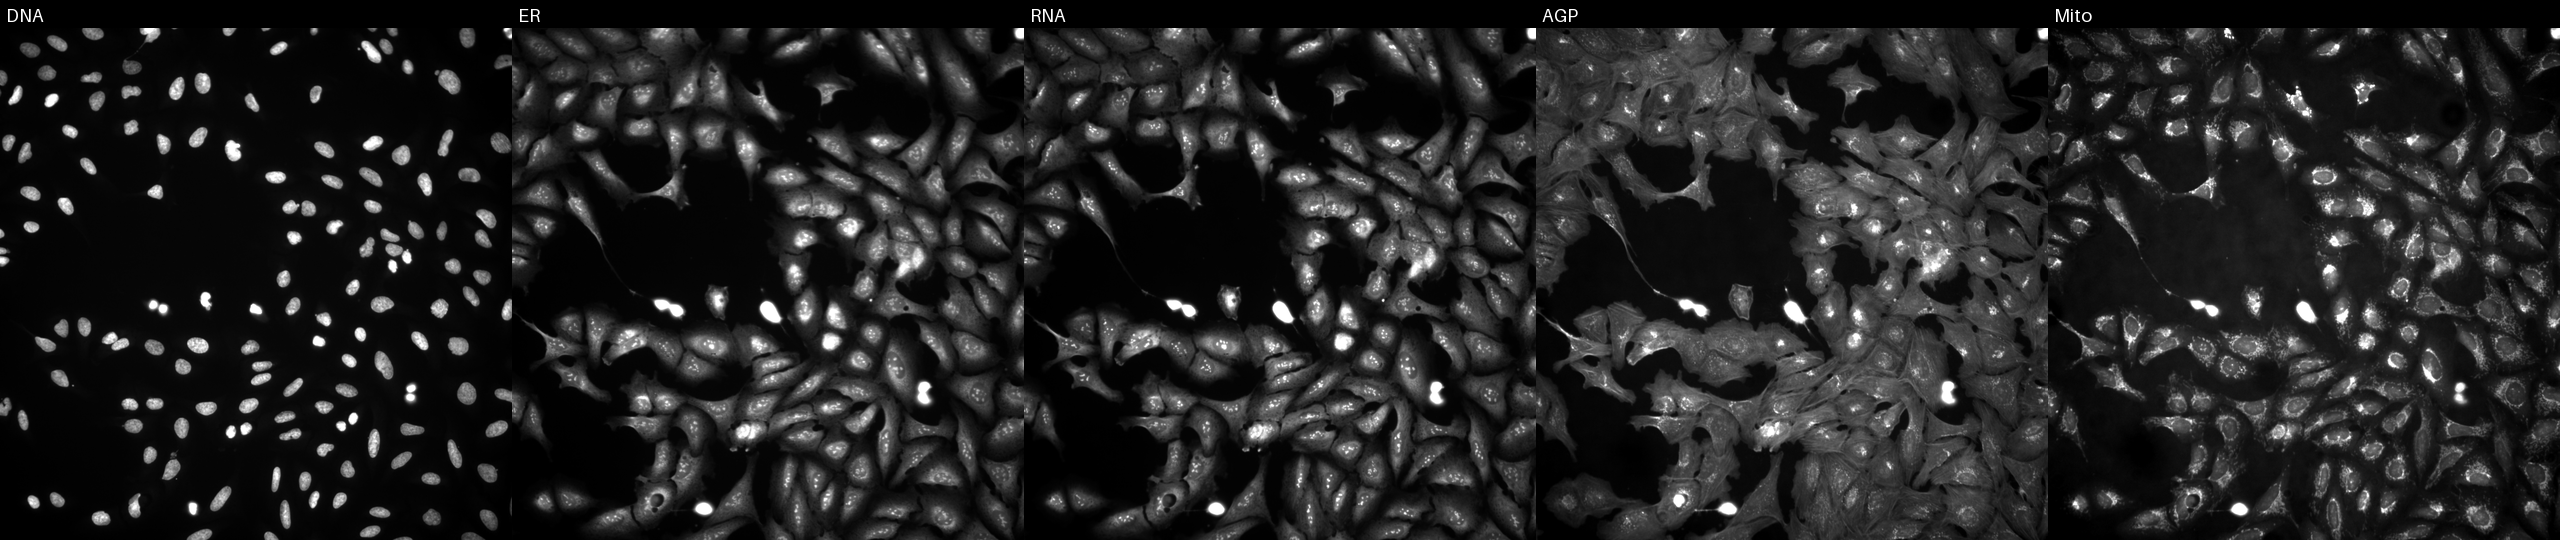
High-content fluorescence microscopy (Cell Painting). Cell line: U2OS. Perturbation: overexpressing RASGEF1A via ORF transduction. Channels (left→right): Hoechst 33342, concanavalin A, SYTO 14, phalloidin and WGA, MitoTracker. Source 4, plate BR00124784, well E12.